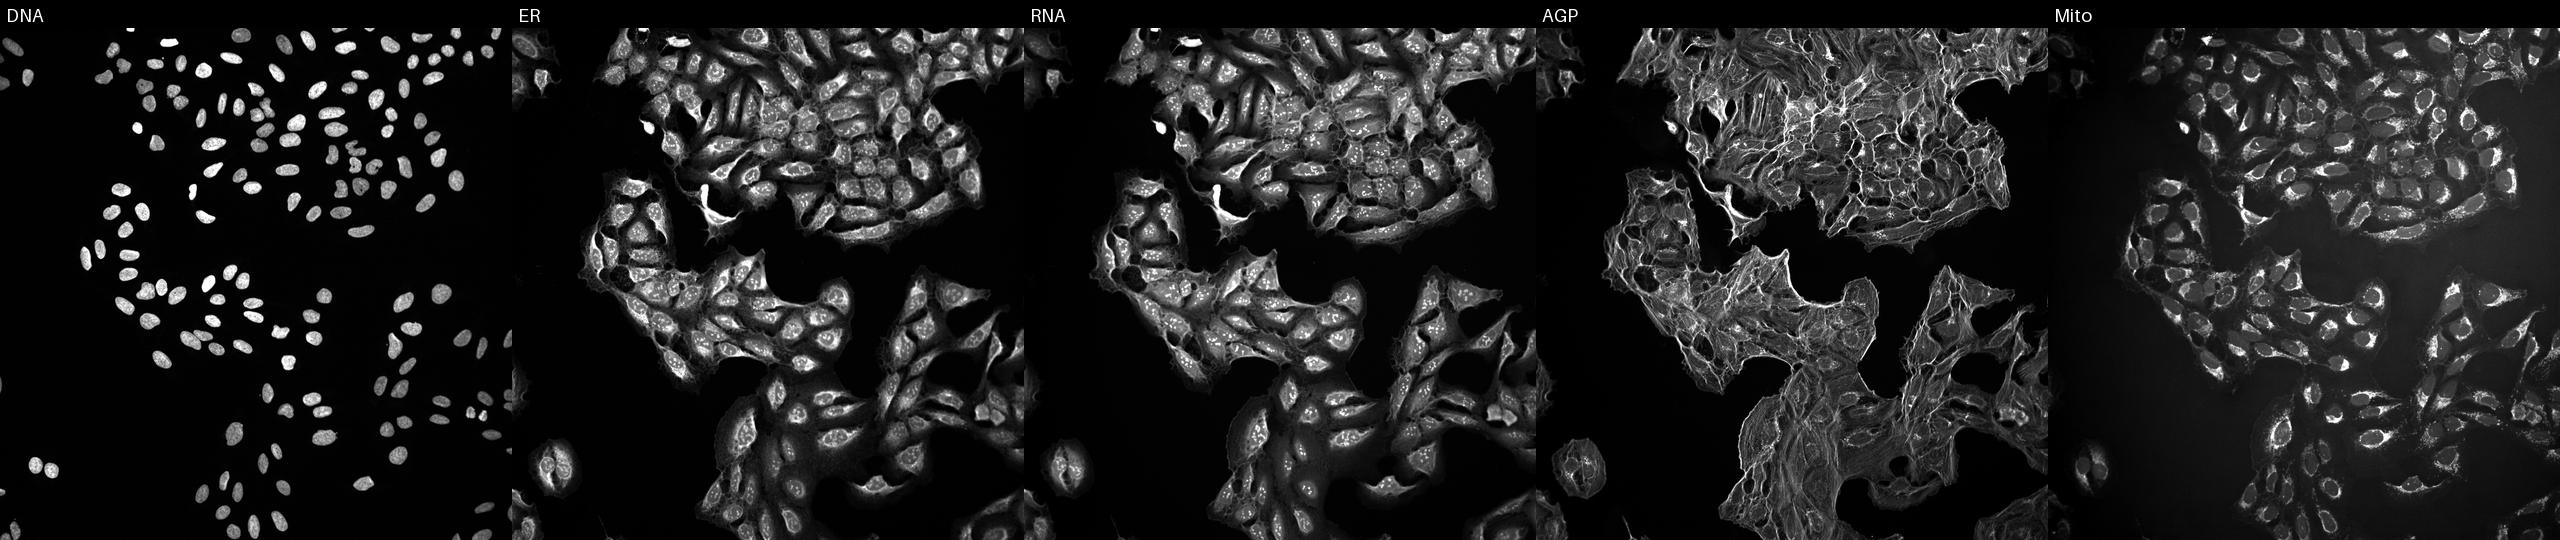
This image strip shows the five Cell Painting channels for a single field of U2OS cells exposed to DMSO alone as a negative control. From left to right: DNA (nuclei); ER (endoplasmic reticulum); RNA (nucleoli and cytoplasmic RNA); AGP (actin cytoskeleton, Golgi, and plasma membrane); Mito (mitochondria). Source 10, plate Dest210727-153003, well M18.